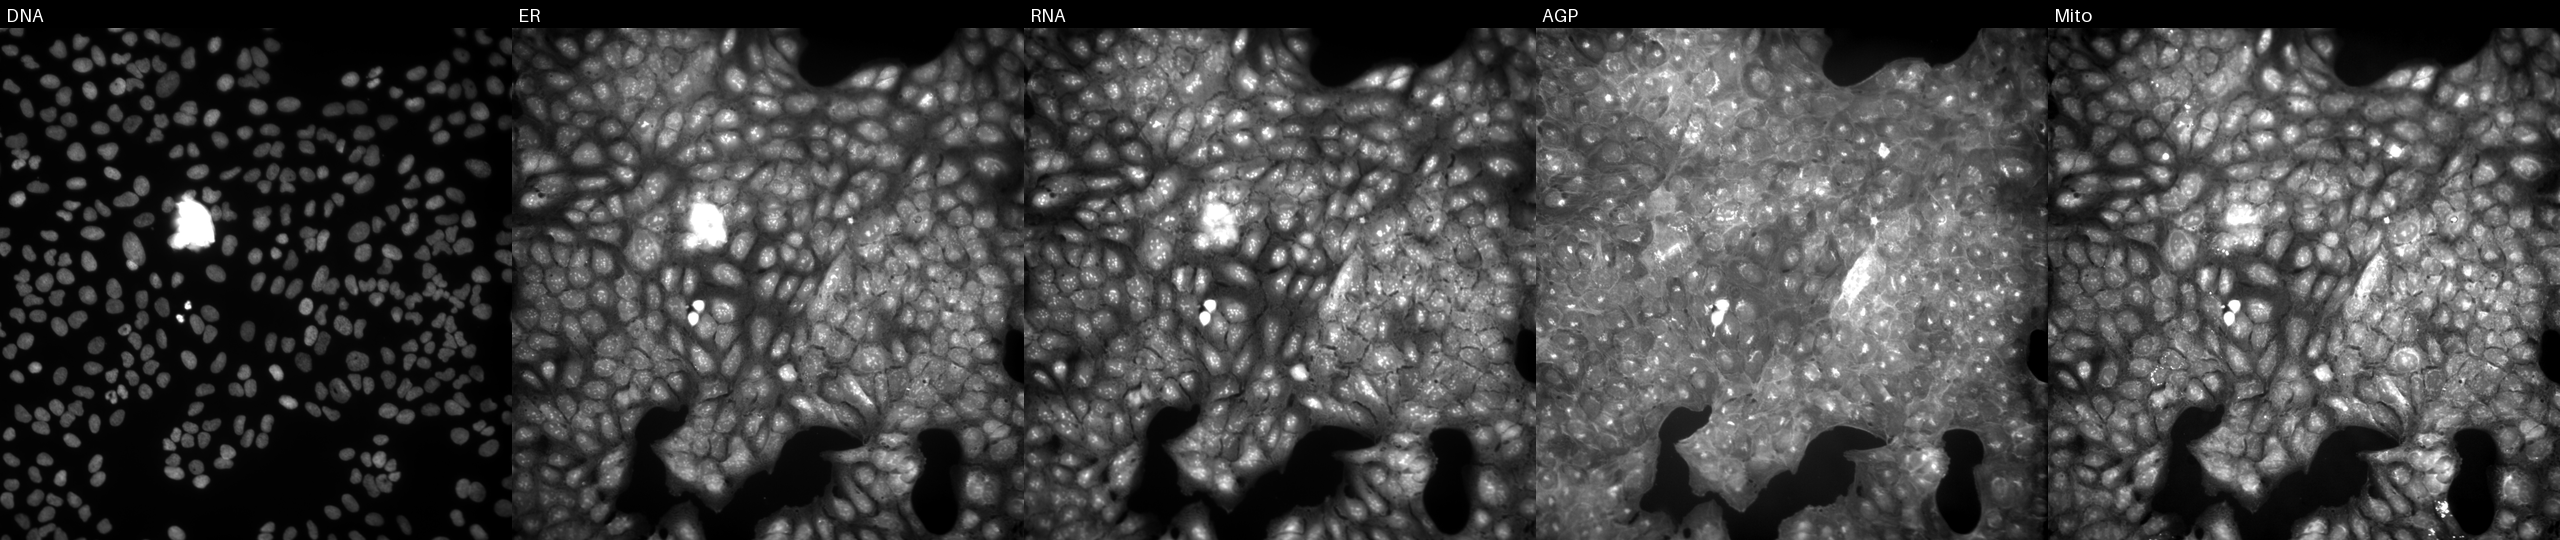
JUMP Cell Painting — COMPOUND plate. U2OS cells treated with a small-molecule compound (JUMP id JCP2022_100716). Channels (left→right): DNA, ER, RNA, AGP, and Mito.